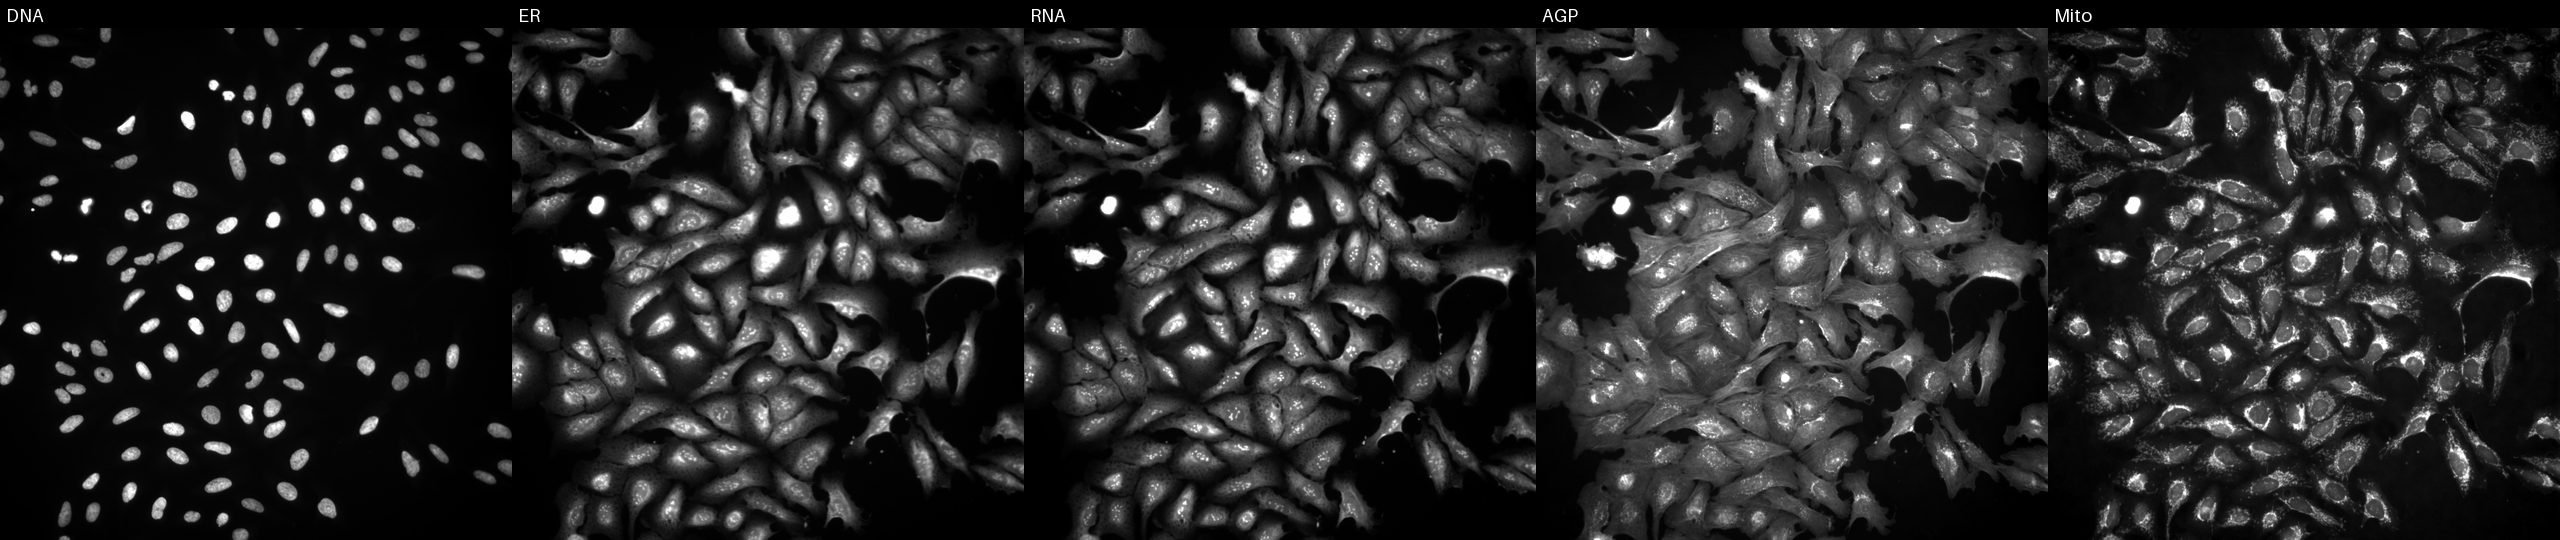
High-content fluorescence microscopy (Cell Painting). Cell line: U2OS. Perturbation: with EFEMP1 overexpressed (ORF). The five panels, left to right, show DNA (nuclei); ER (endoplasmic reticulum); RNA (nucleoli and cytoplasmic RNA); AGP (actin cytoskeleton, Golgi, and plasma membrane); Mito (mitochondria).